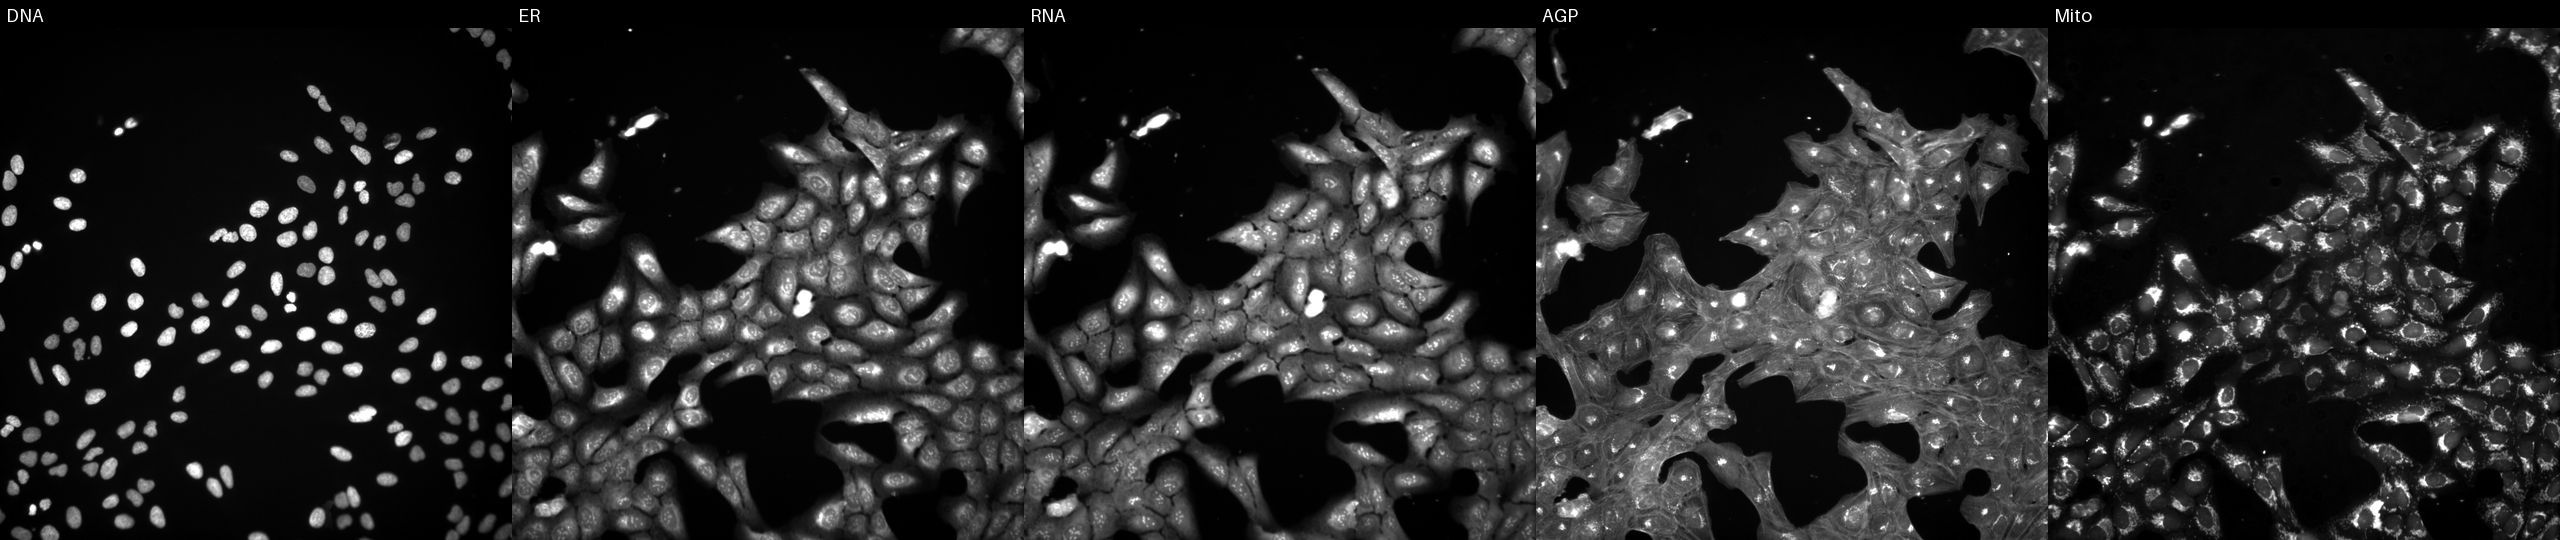
Five-channel Cell Painting image of U2OS cells exposed to a small-molecule compound (InChIKey TUZPPRJPRUXRRD-UHFFFAOYSA-N) [SMILES: CCn1nc(C(=O)OCC(=O)c2ccc3c(c2)OCCO3)c2ccccc2c1=O] (JUMP id JCP2022_086888). Channels (left→right): DNA (nuclei); ER (endoplasmic reticulum); RNA (nucleoli and cytoplasmic RNA); AGP (actin cytoskeleton, Golgi, and plasma membrane); Mito (mitochondria).